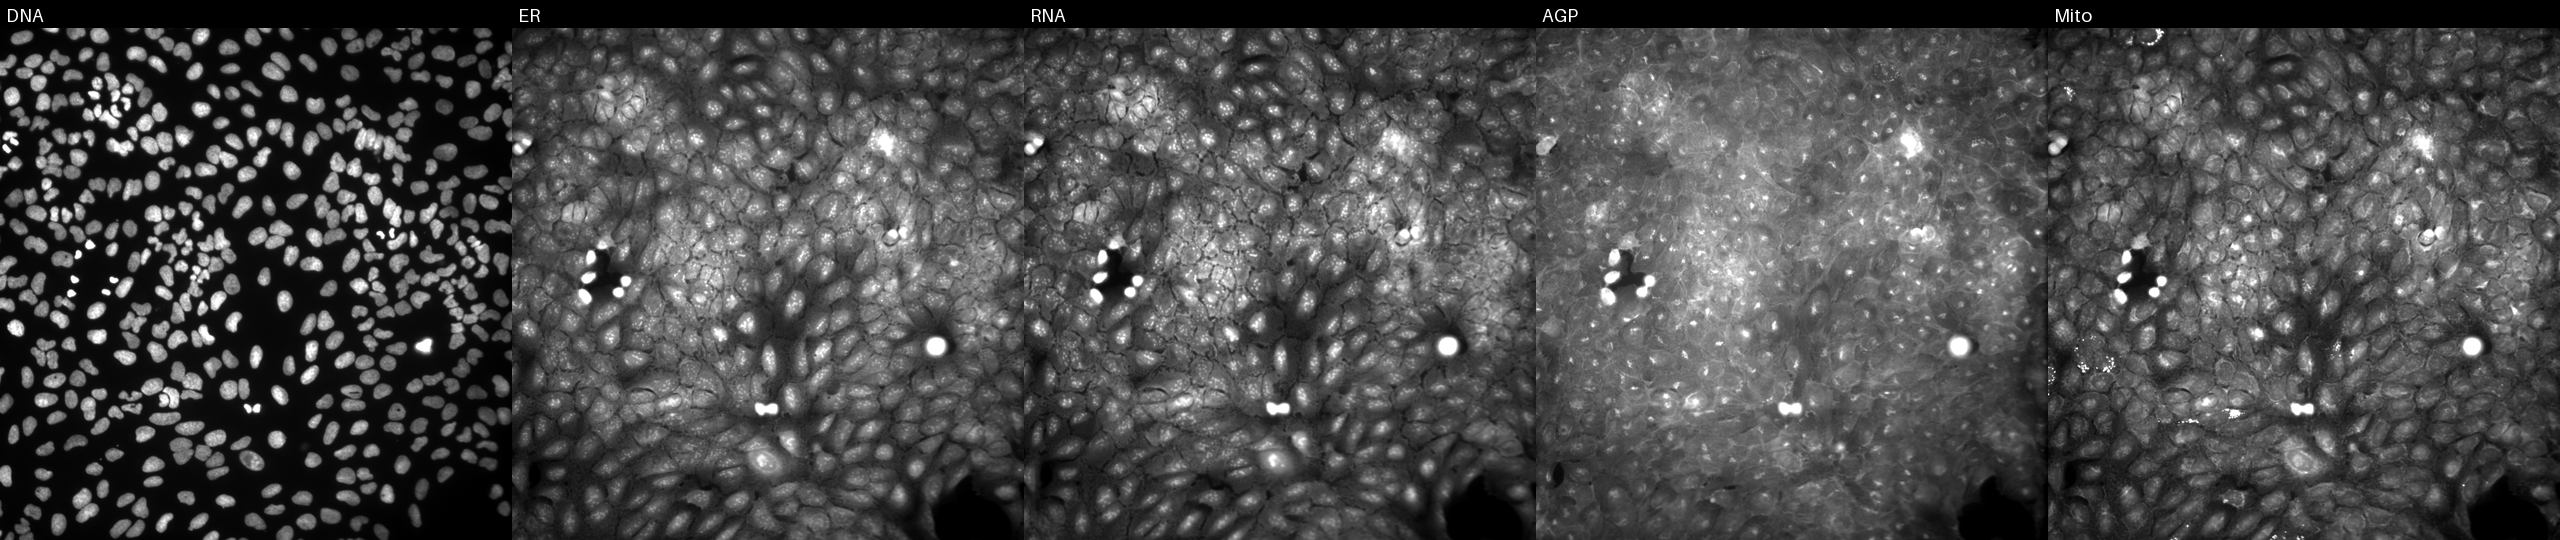
High-content fluorescence microscopy (Cell Painting). Cell line: U2OS. Perturbation: treated with a small-molecule compound (InChIKey SDJNQWDTASSSCU-UHFFFAOYSA-N). Channels (left→right): DNA, ER, RNA, AGP, and Mito. Source 9, plate GR00003381, well T37.